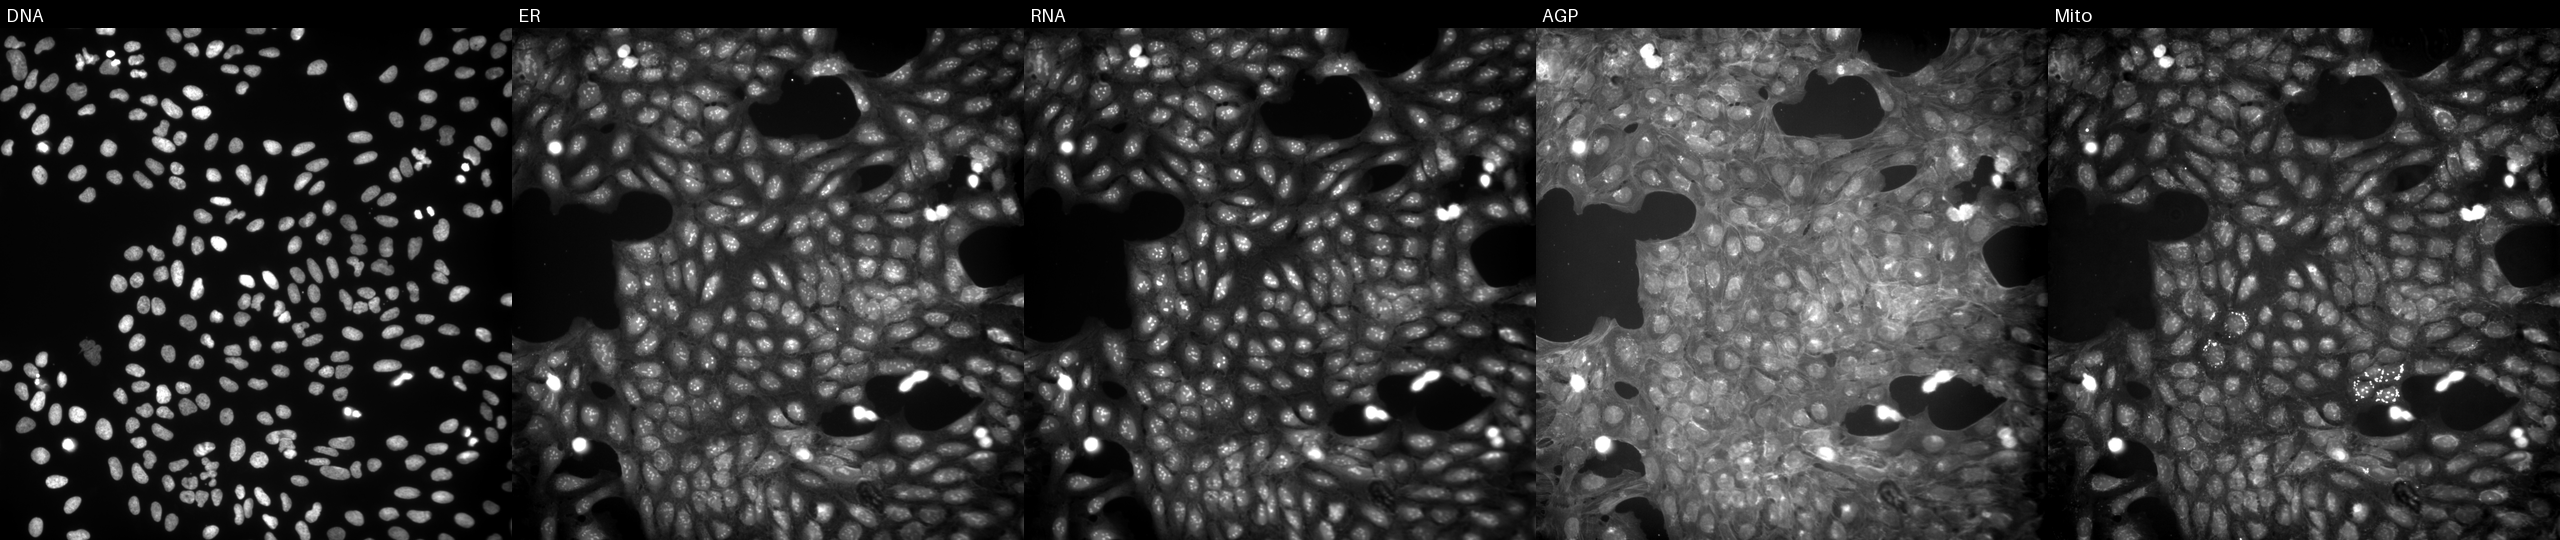
U2OS cells, Cell Painting assay, exposed to a small-molecule compound (InChIKey UUWLXFVSMOQYFK-UHFFFAOYSA-N) (JUMP id JCP2022_091731). Panels show, left to right, DNA, ER, RNA, AGP, and Mito. Each panel is percentile-stretched 16-bit fluorescence.